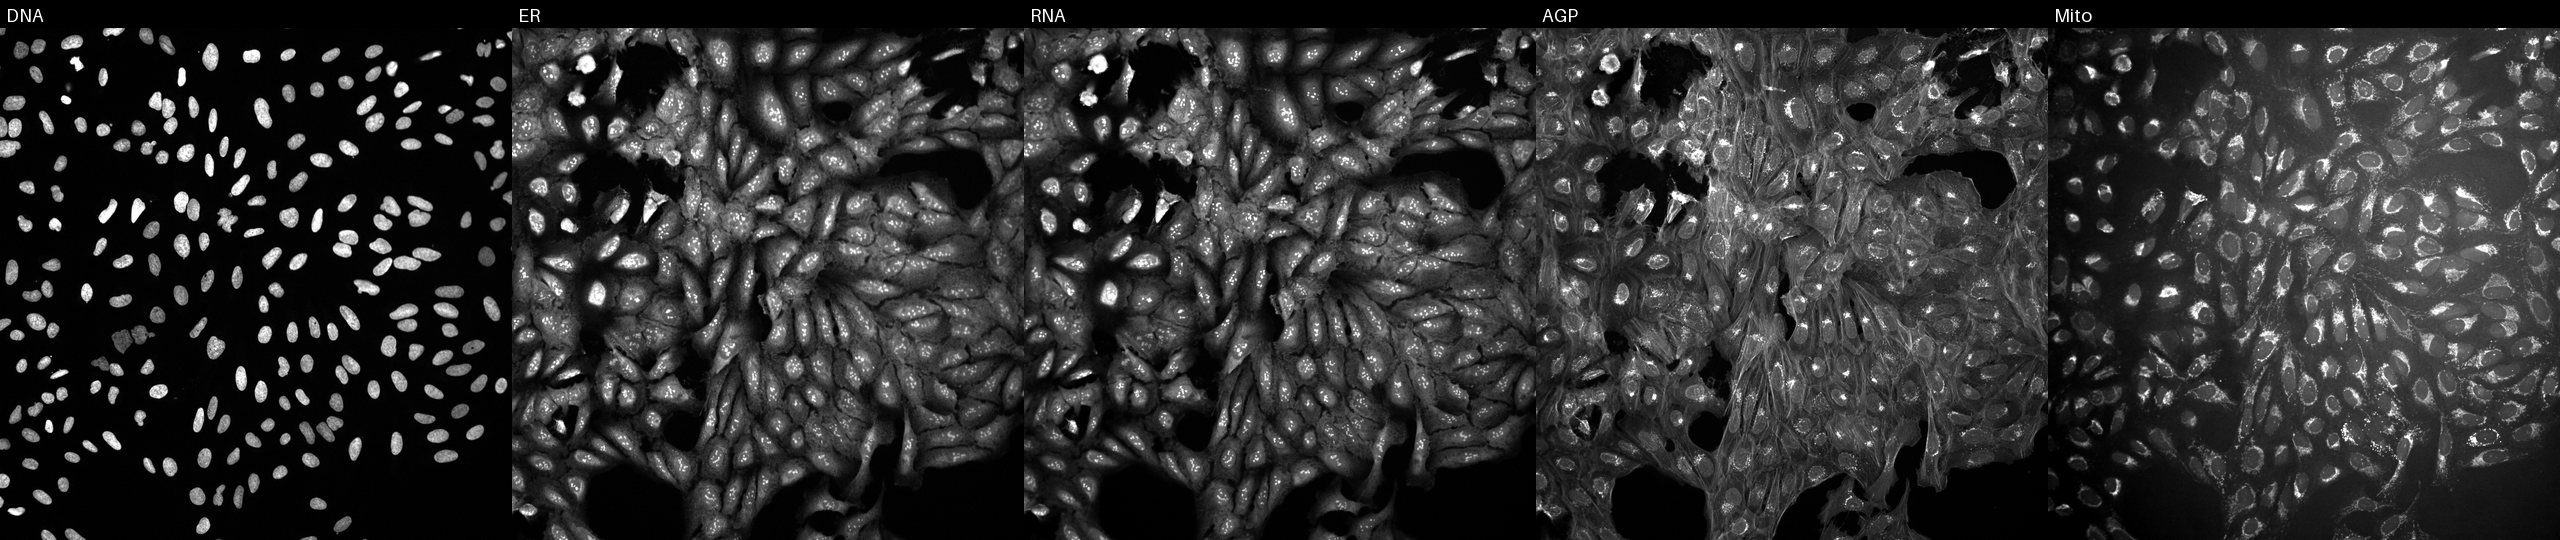
U2OS cells, Cell Painting assay, perturbed with a small-molecule compound (InChIKey AWPQLJOGIUTHIM-UHFFFAOYSA-N). Panels show, left to right, DNA (nuclei); ER (endoplasmic reticulum); RNA (nucleoli and cytoplasmic RNA); AGP (actin cytoskeleton, Golgi, and plasma membrane); Mito (mitochondria). Each panel is percentile-stretched 16-bit fluorescence. Source 10, plate Dest210531-152149, well I16.